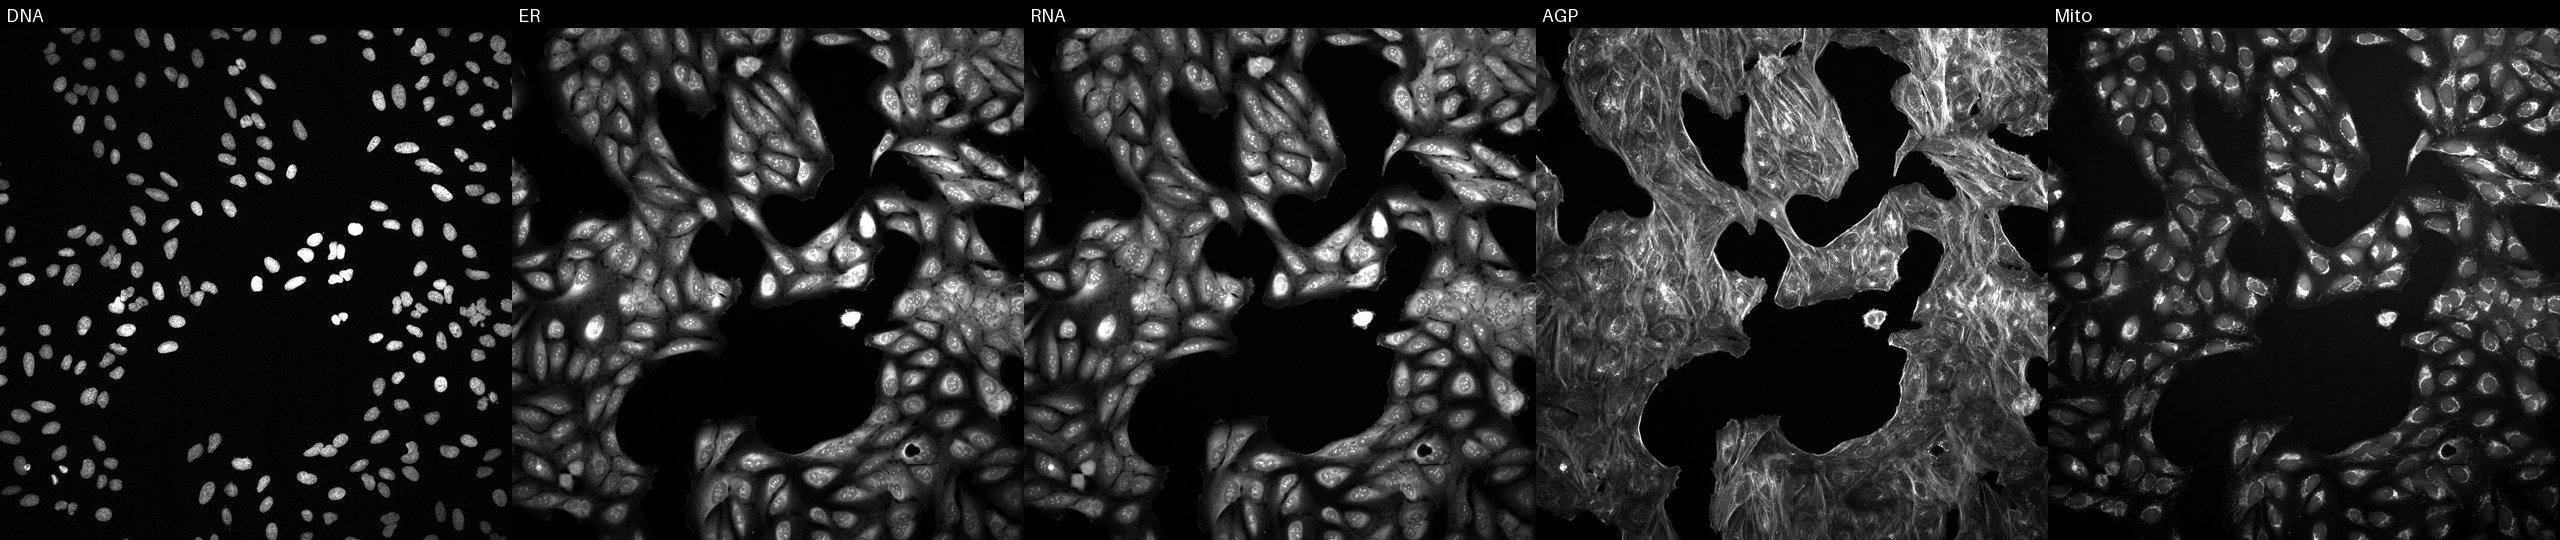
Five-channel Cell Painting image of U2OS cells treated with a small-molecule compound. From left to right: Hoechst 33342, concanavalin A, SYTO 14, phalloidin and WGA, MitoTracker.